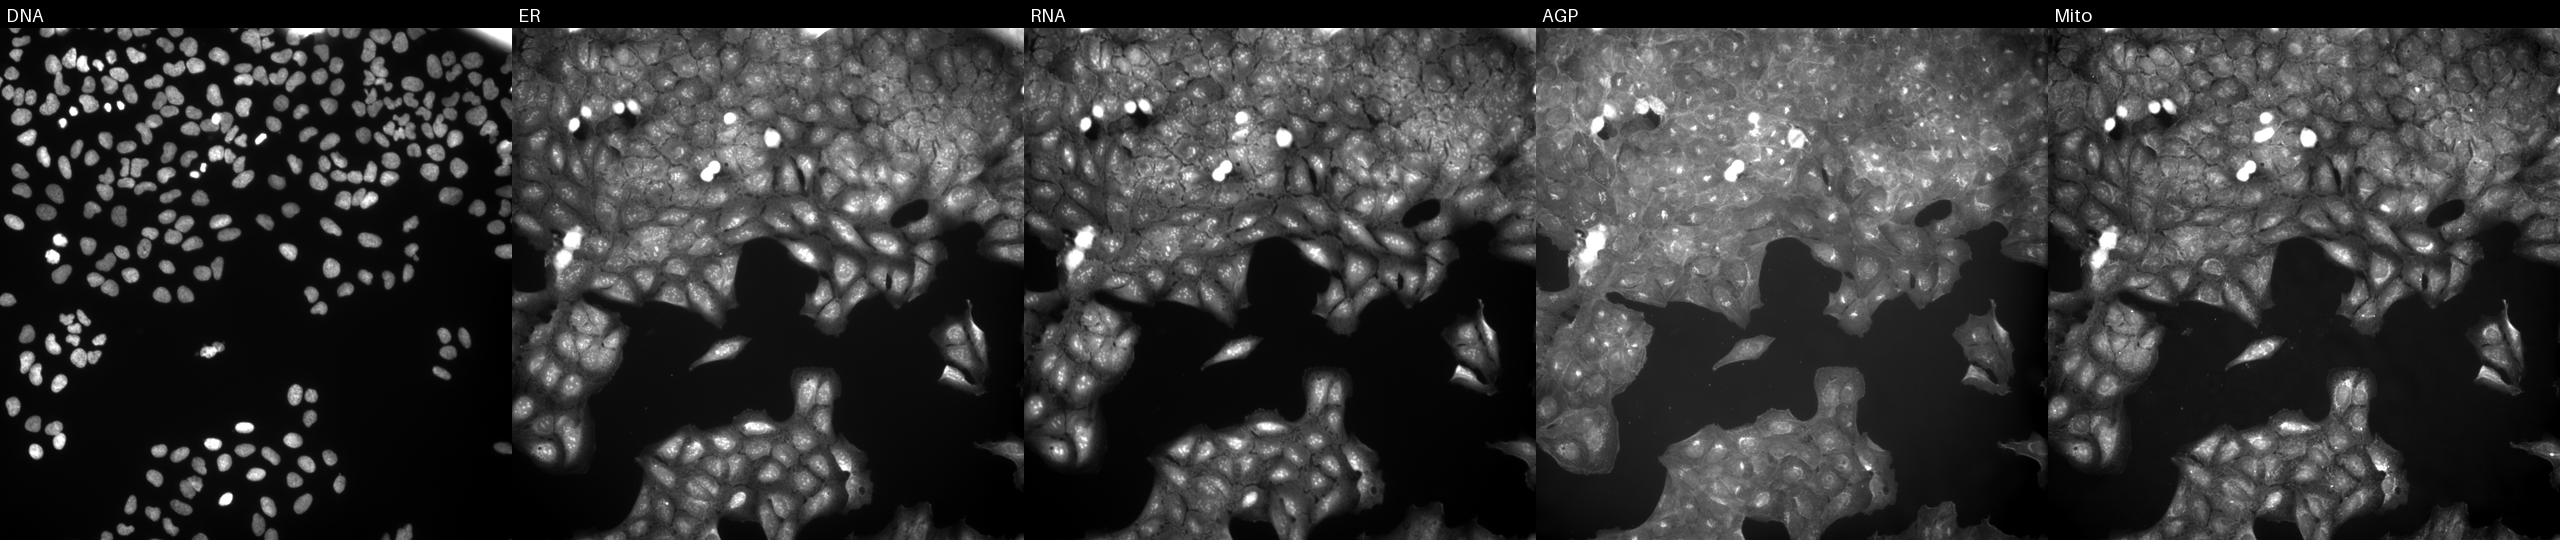
The five panels, left to right, show DNA (nuclei); ER (endoplasmic reticulum); RNA (nucleoli and cytoplasmic RNA); AGP (actin cytoskeleton, Golgi, and plasma membrane); Mito (mitochondria). U2OS osteosarcoma cells exposed to a small-molecule compound (InChIKey GDQGEKWLRCKEMY-UHFFFAOYSA-N) [SMILES: CC(C)CCNS(=O)(=O)c1ccc2c(c1)C(=O)c1cc(S(=O)(=O)NCCC(C)C)ccc1-2]. Cell Painting assay, JUMP-CP dataset.